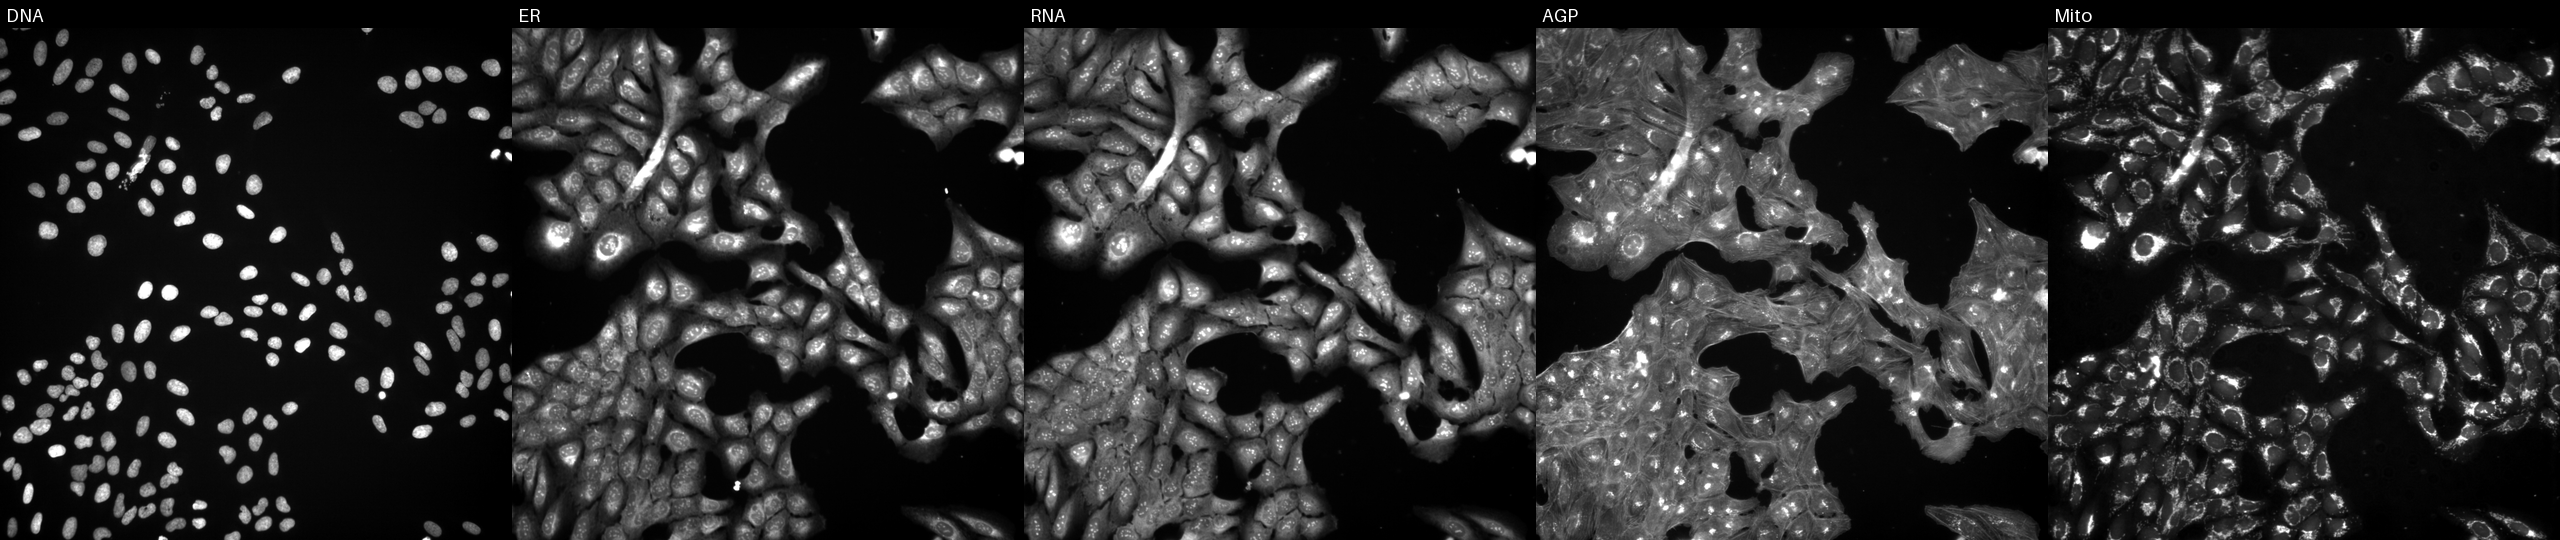
Five-channel Cell Painting image of U2OS cells treated with a small-molecule compound. Panels show, left to right, DNA (nuclei); ER (endoplasmic reticulum); RNA (nucleoli and cytoplasmic RNA); AGP (actin cytoskeleton, Golgi, and plasma membrane); Mito (mitochondria).